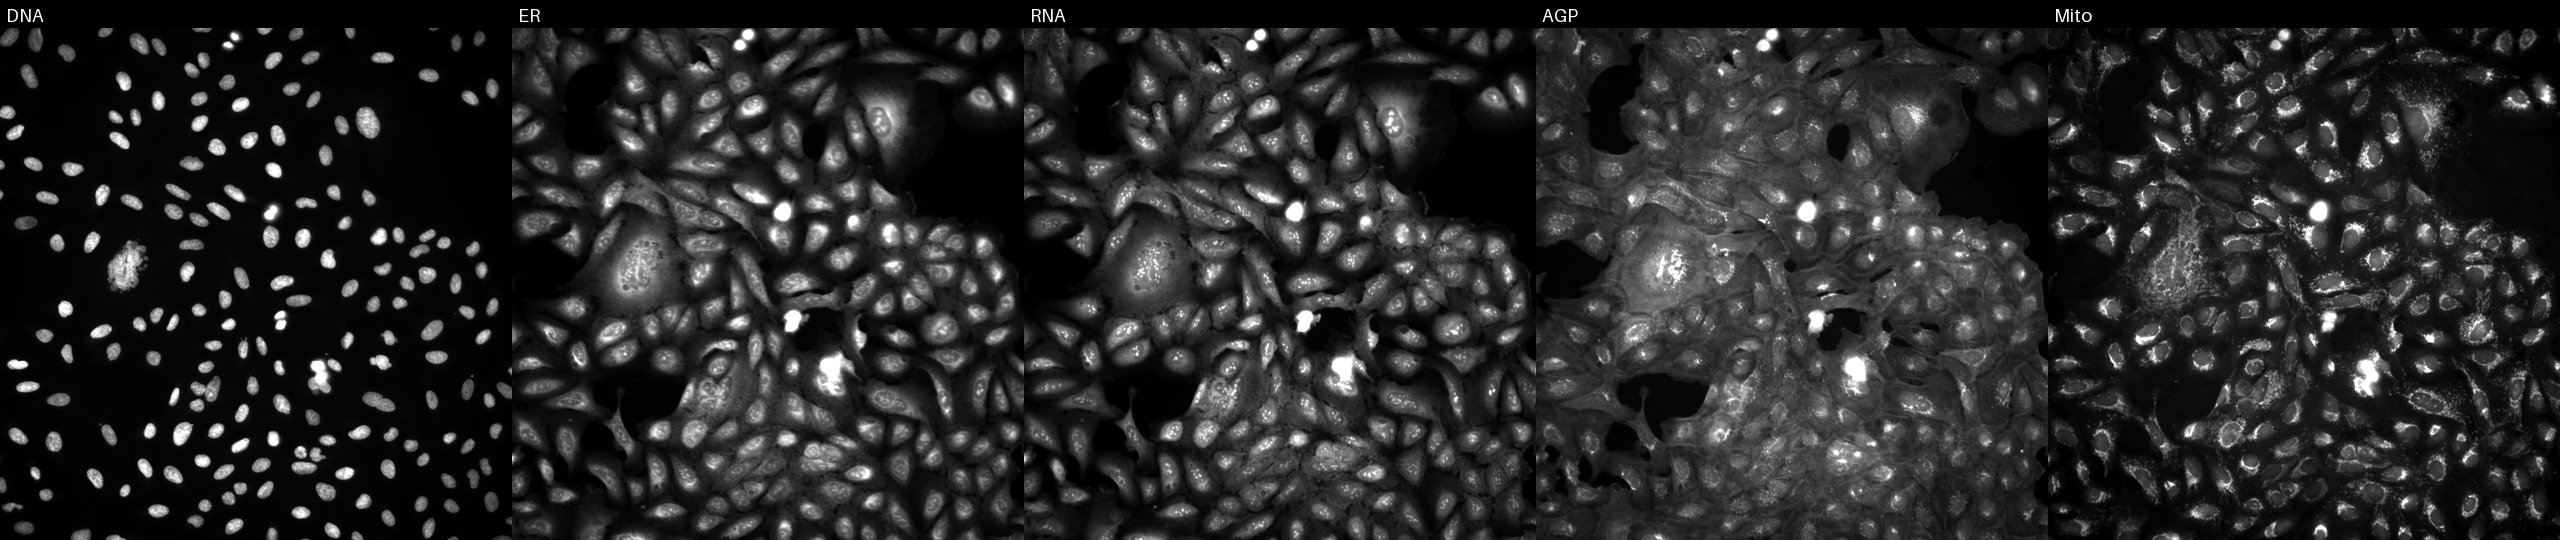
U2OS cells, Cell Painting assay, in an empty control well (no perturbation). Channels (left→right): Hoechst 33342, concanavalin A, SYTO 14, phalloidin and WGA, MitoTracker. Each panel is percentile-stretched 16-bit fluorescence. Source 4, plate BR00124793, well C18.